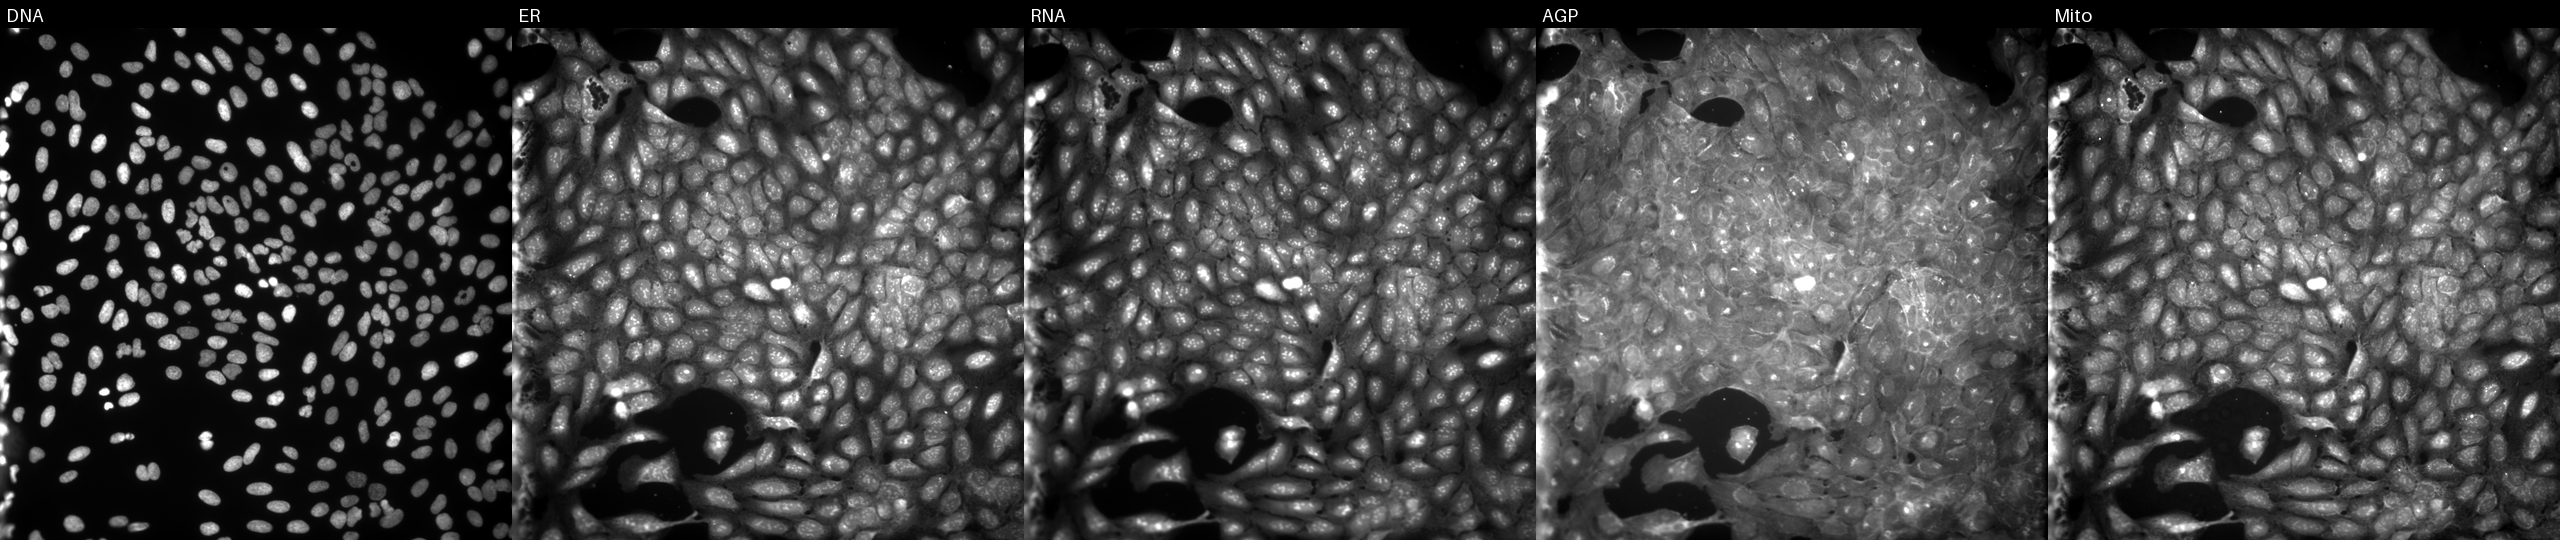
This image strip shows the five Cell Painting channels for a single field of U2OS cells exposed to a small-molecule compound (InChIKey GYBAWTQZWMDORM-UHFFFAOYSA-N). The five panels, left to right, show DNA (nuclei); ER (endoplasmic reticulum); RNA (nucleoli and cytoplasmic RNA); AGP (actin cytoskeleton, Golgi, and plasma membrane); Mito (mitochondria). Source 9, plate GR00003382, well X11.